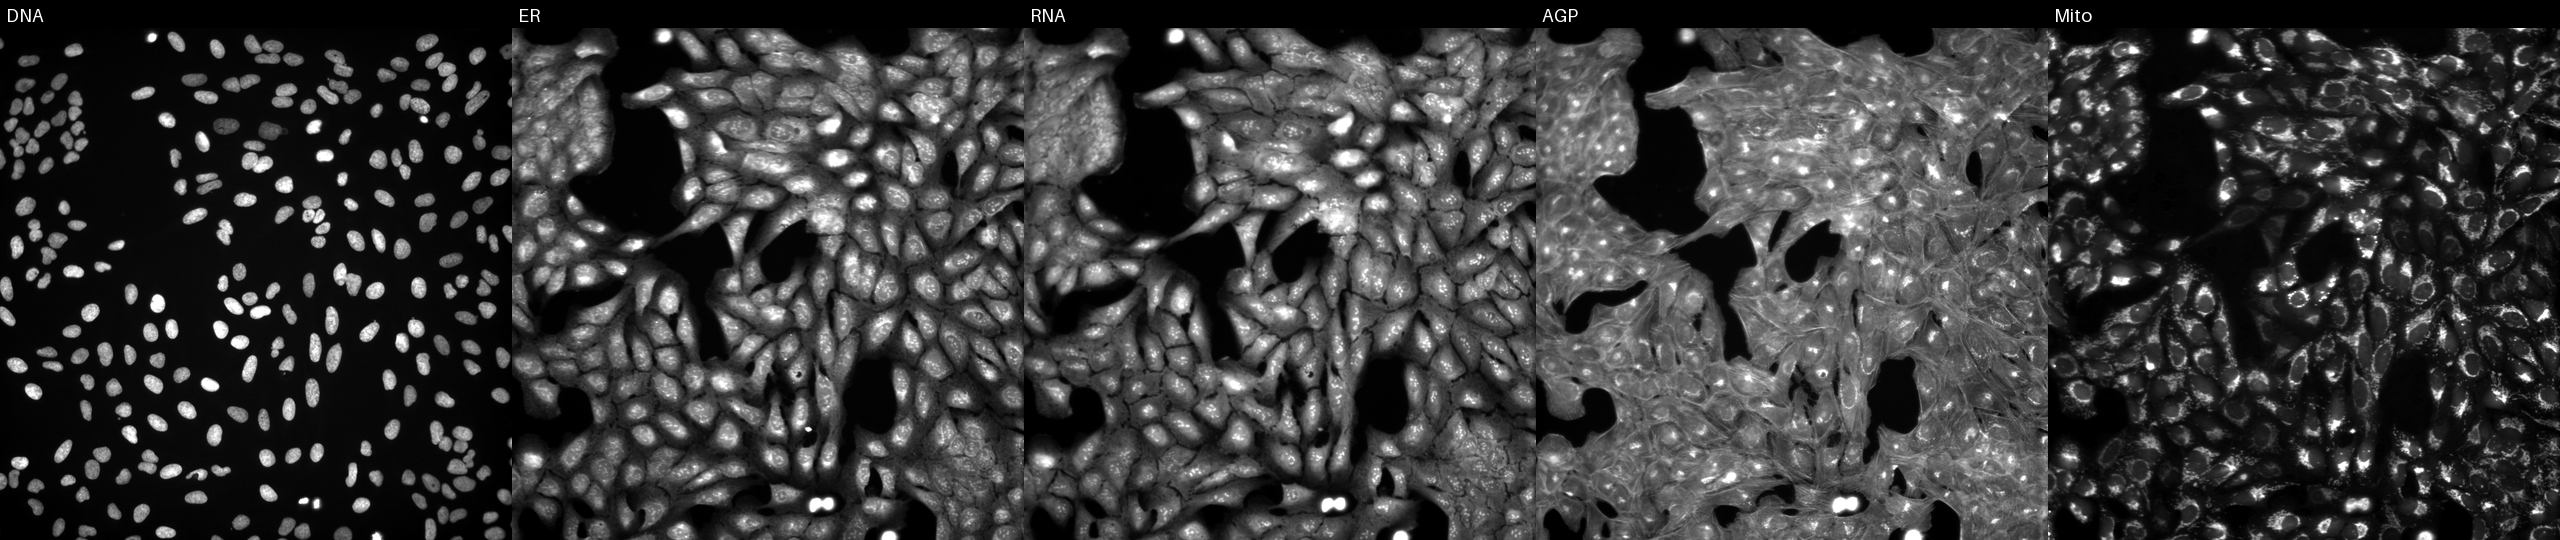
High-content fluorescence microscopy (Cell Painting). Cell line: U2OS. Perturbation: treated with a small-molecule compound (InChIKey QFWCYNPOPKQOKV-UHFFFAOYSA-N). From left to right: DNA, ER, RNA, AGP, and Mito. Source 3, plate JCPQC051, well E03.